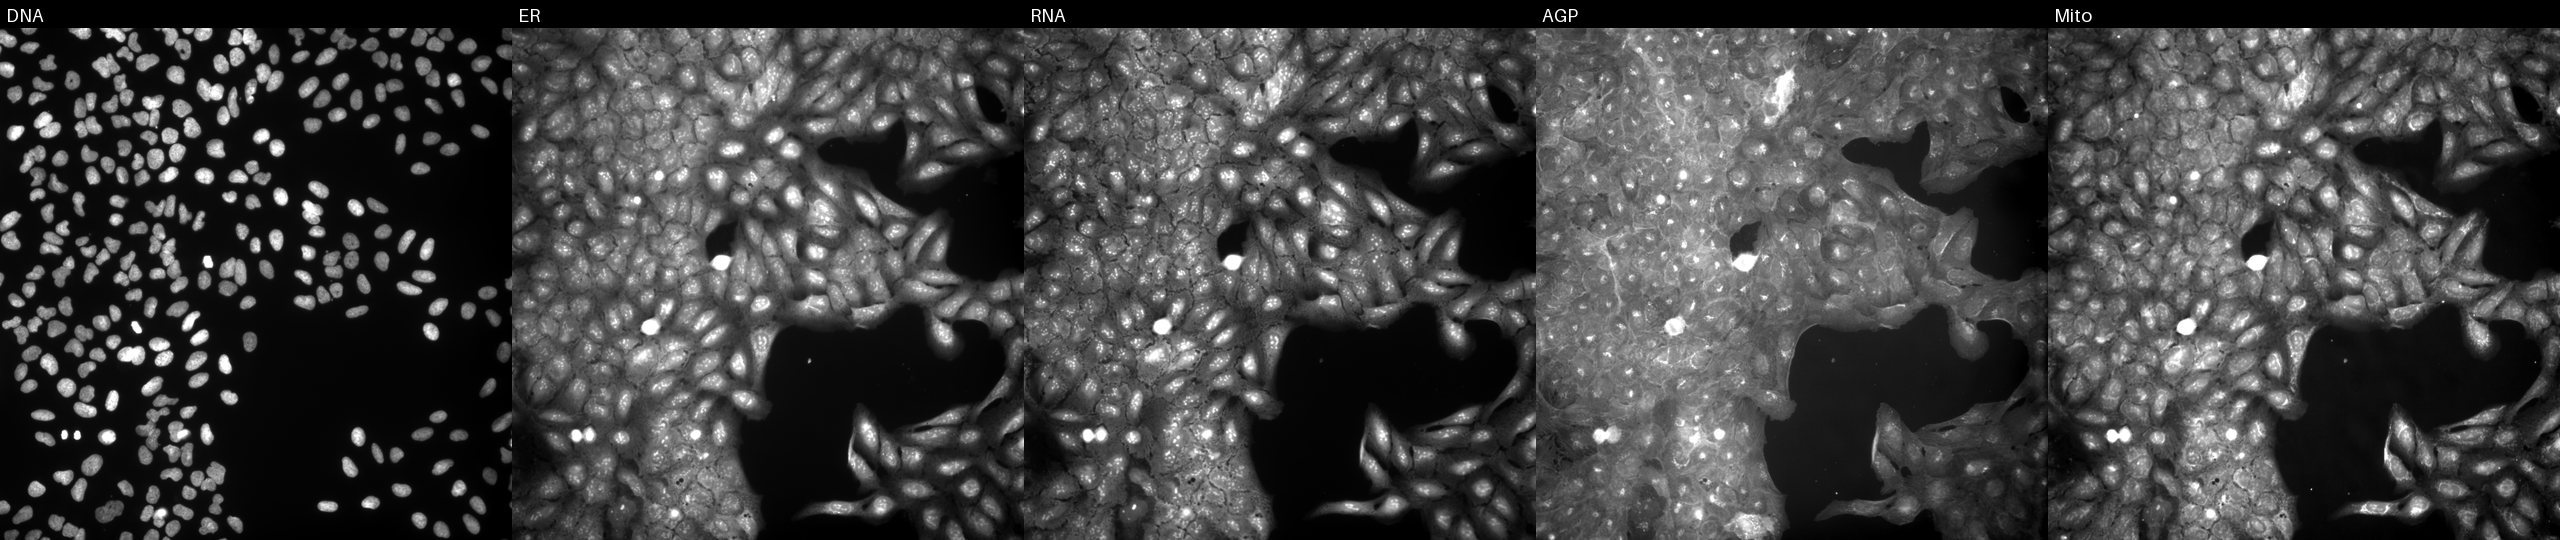
U2OS cells, Cell Painting assay, treated with DMSO vehicle only (negative control). Channels (left→right): DNA (nuclei); ER (endoplasmic reticulum); RNA (nucleoli and cytoplasmic RNA); AGP (actin cytoskeleton, Golgi, and plasma membrane); Mito (mitochondria). Each panel is percentile-stretched 16-bit fluorescence. Source 9, plate GR00003381, well L26.